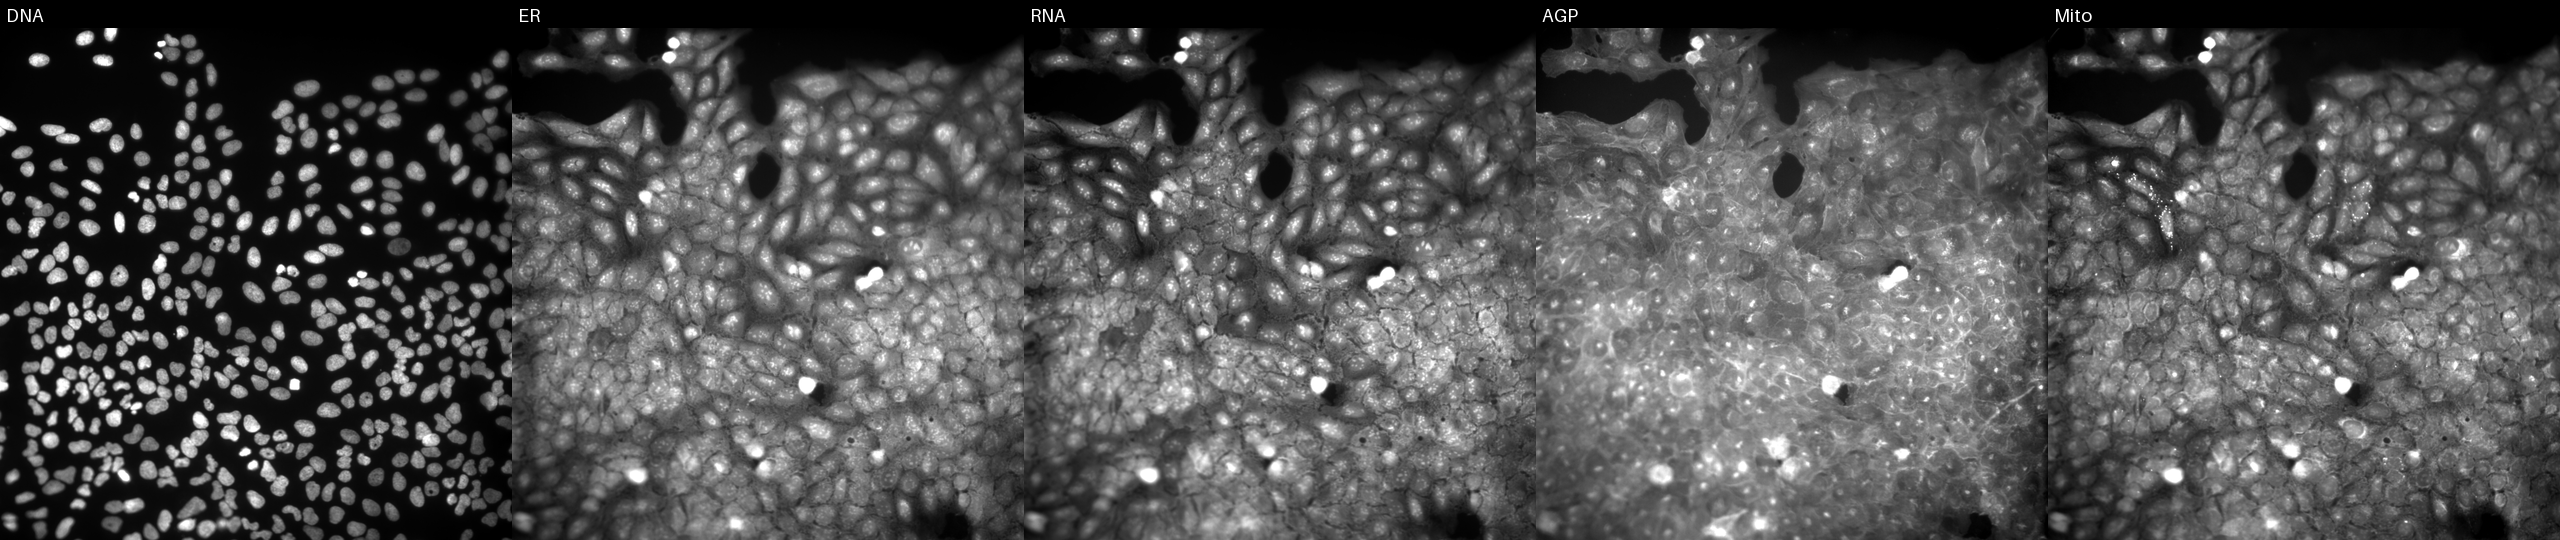
High-content fluorescence microscopy (Cell Painting). Cell line: U2OS. Perturbation: exposed to a small-molecule compound (InChIKey ATXGUMHIXVOTAB-UHFFFAOYSA-N) (JUMP id JCP2022_003842). Channels (left→right): DNA (nuclei); ER (endoplasmic reticulum); RNA (nucleoli and cytoplasmic RNA); AGP (actin cytoskeleton, Golgi, and plasma membrane); Mito (mitochondria).